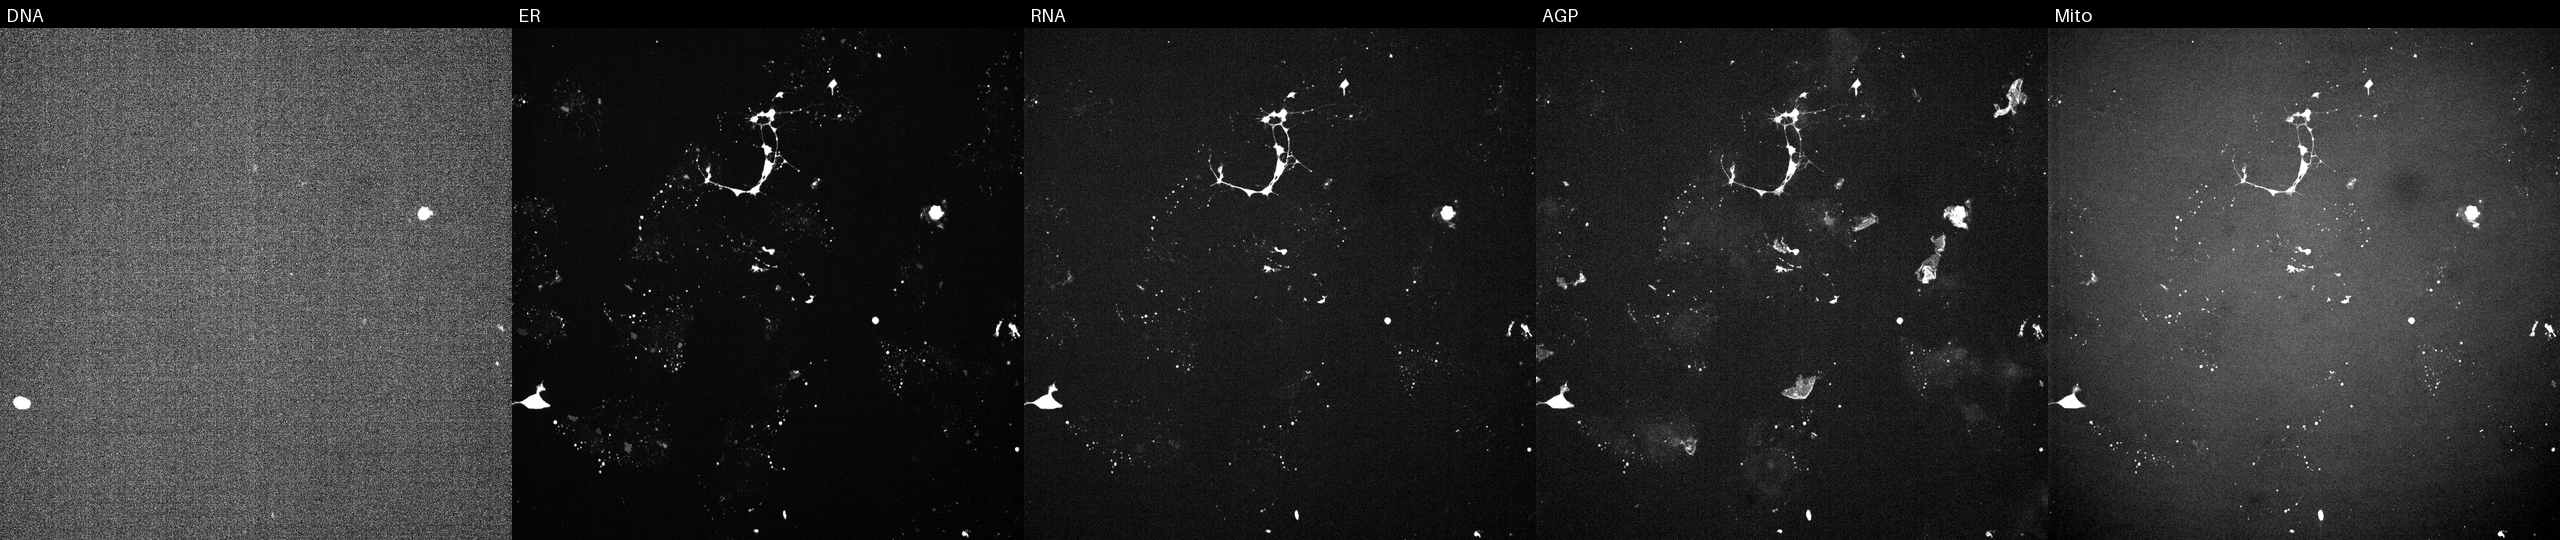
JUMP Cell Painting — TARGET2 plate. U2OS cells exposed to a small-molecule compound (InChIKey PBCZSGKMGDDXIJ-UHFFFAOYSA-N) [SMILES: CNC1CC2OC(C)(C1OC)n1c3ccccc3c3c4c(c5c6ccccc6n2c5c31)C(=O)NC4O] (JUMP id JCP2022_067441). From left to right: Hoechst 33342, concanavalin A, SYTO 14, phalloidin and WGA, MitoTracker. Source 6, plate 110000294901, well G12.